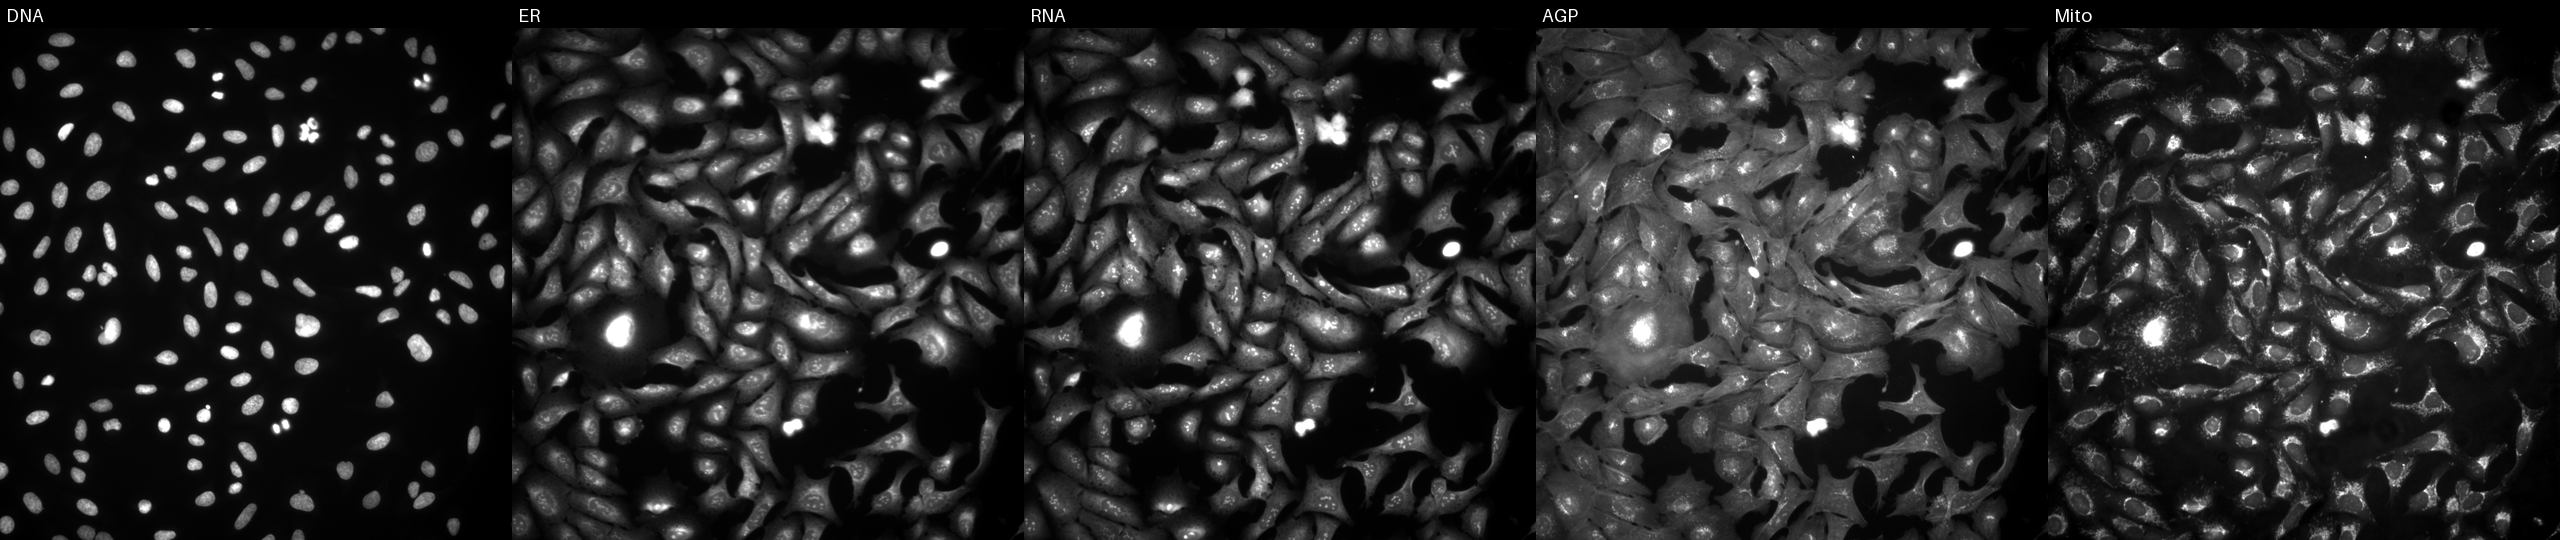
Five-channel Cell Painting image of U2OS cells with ZDHHC2 overexpressed (ORF). Panels show, left to right, DNA (nuclei); ER (endoplasmic reticulum); RNA (nucleoli and cytoplasmic RNA); AGP (actin cytoskeleton, Golgi, and plasma membrane); Mito (mitochondria).